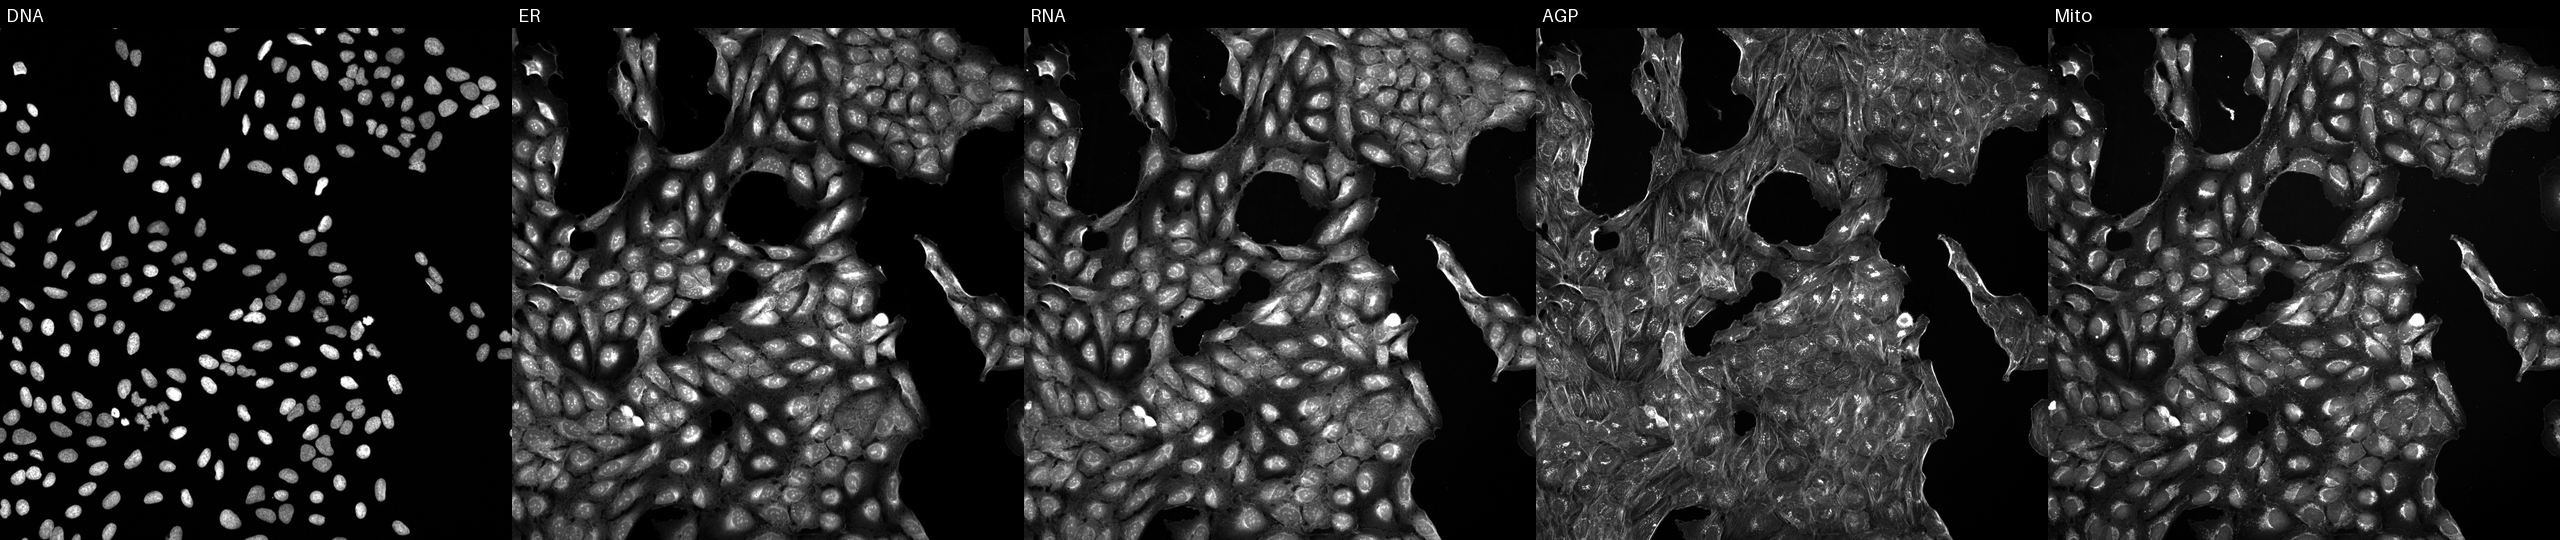
Five-channel Cell Painting image of U2OS cells treated with a small-molecule compound (JUMP id JCP2022_007856). From left to right: DNA, ER, RNA, AGP, and Mito. Source 5, plate APTJUM105, well A19.